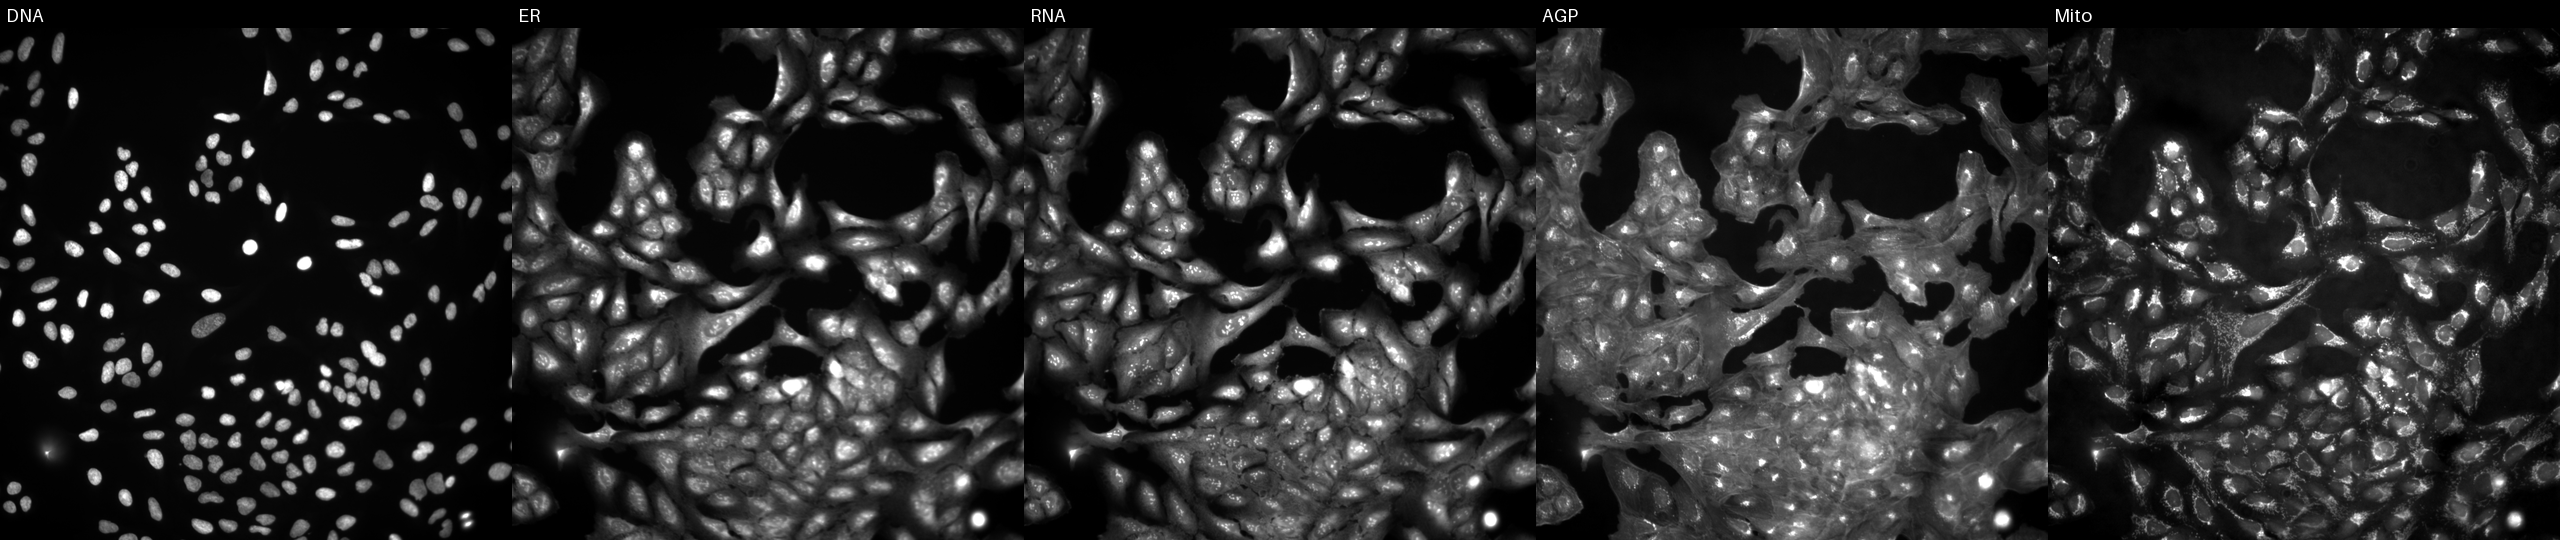
U2OS cells, Cell Painting assay, untreated (empty-well control) (JUMP id JCP2022_999999). The five panels, left to right, show DNA, ER, RNA, AGP, and Mito. Each panel is percentile-stretched 16-bit fluorescence. Source 4, plate BR00123946, well N17.